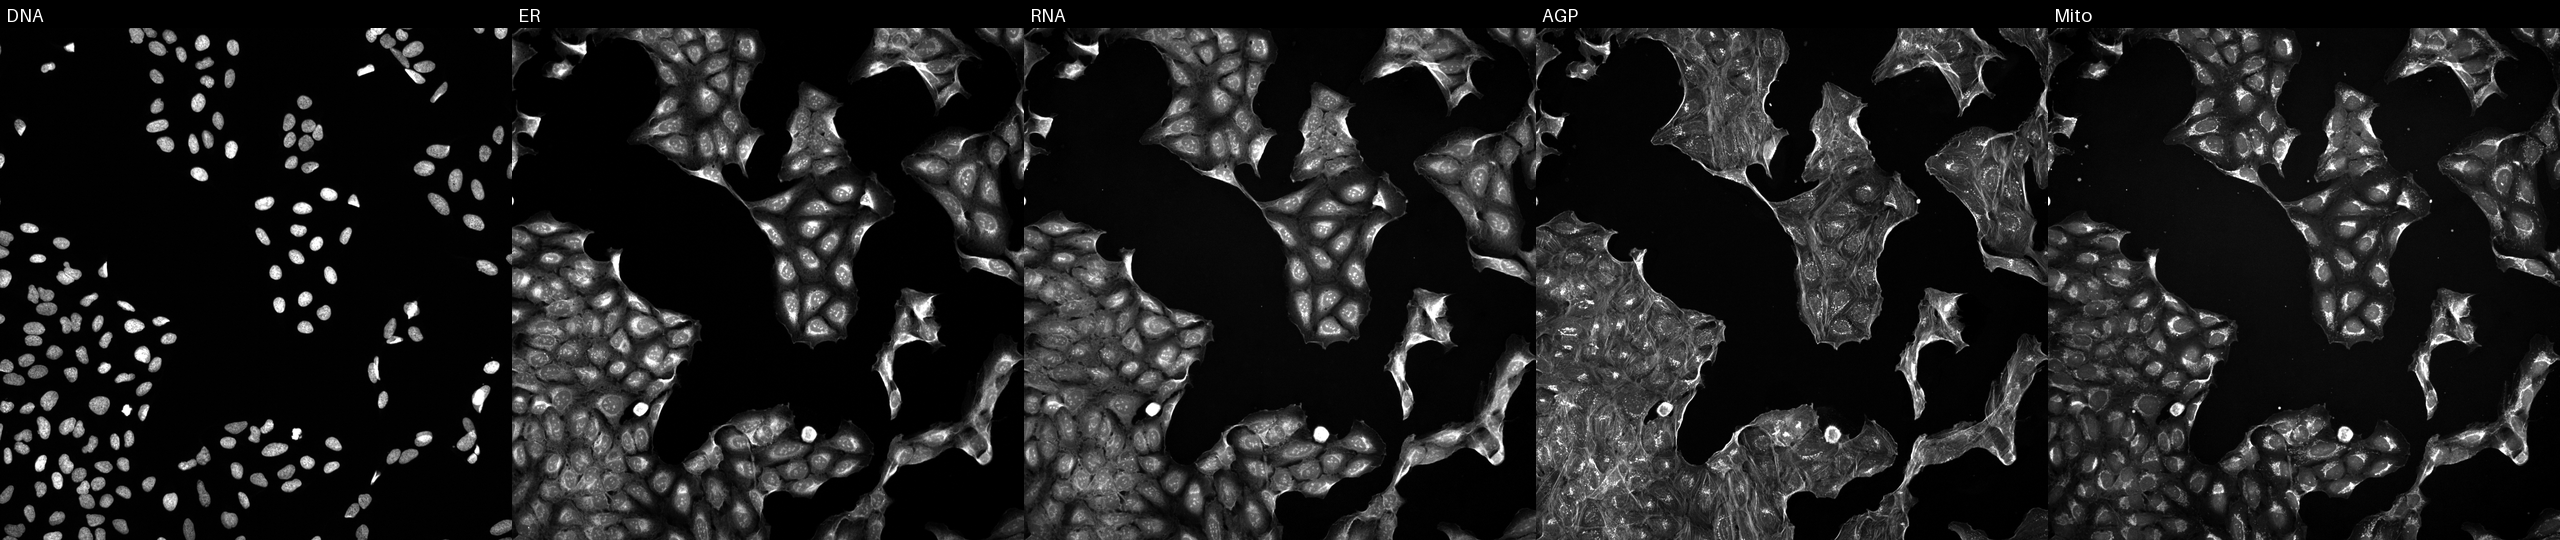
From left to right: DNA, ER, RNA, AGP, and Mito. U2OS osteosarcoma cells treated with a small-molecule compound (JUMP id JCP2022_020163). Cell Painting assay, JUMP-CP dataset.